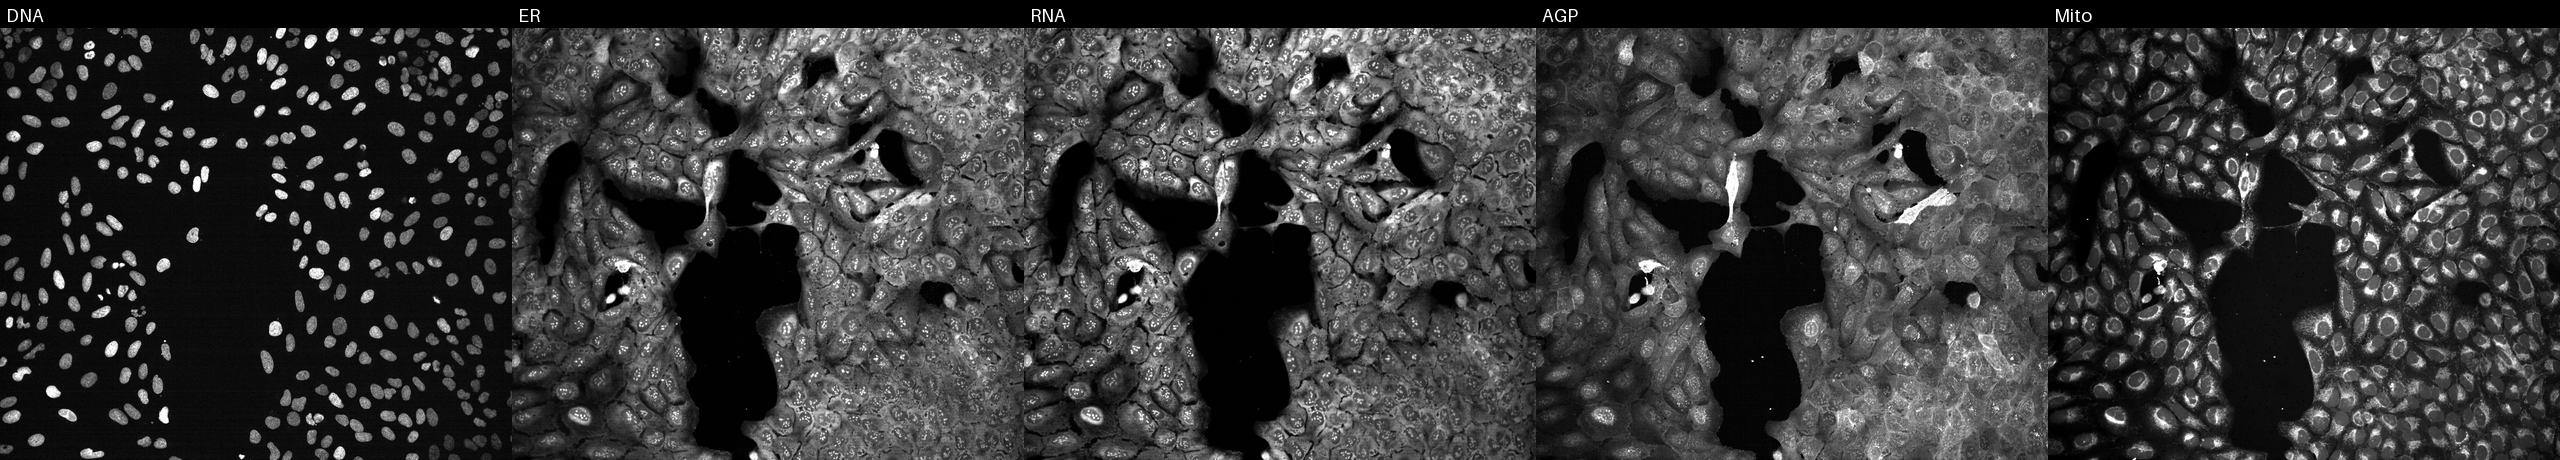
Five-channel Cell Painting image of U2OS cells following CRISPR knockout of ST8SIA4 (JUMP id JCP2022_806814). Panels show, left to right, DNA, ER, RNA, AGP, and Mito.